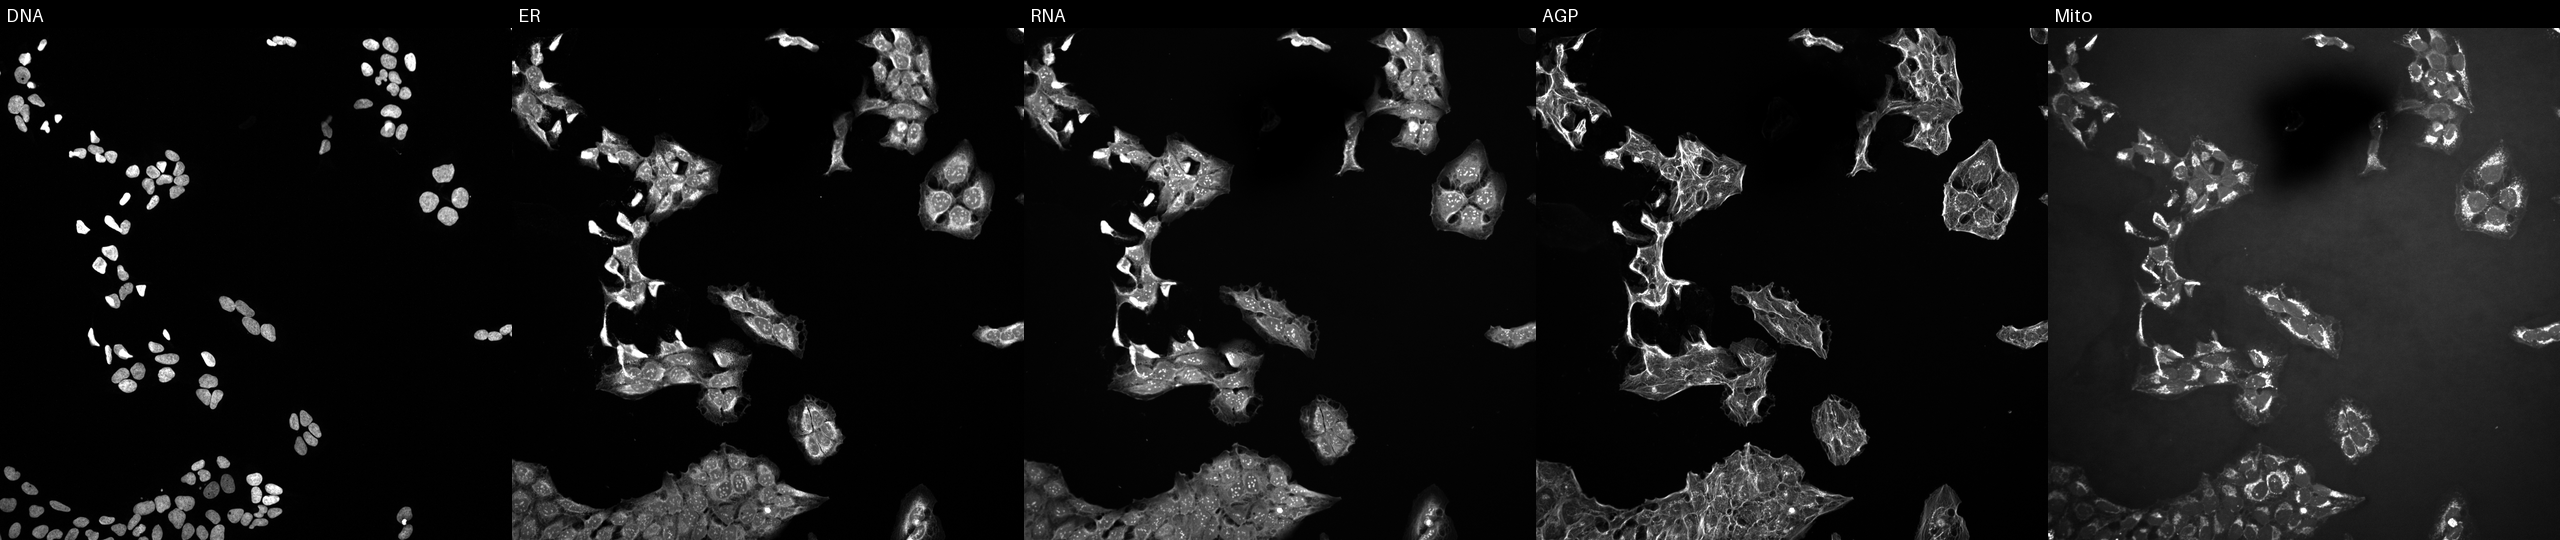
The five panels, left to right, show Hoechst 33342, concanavalin A, SYTO 14, phalloidin and WGA, MitoTracker. U2OS osteosarcoma cells perturbed with a small-molecule compound. Cell Painting assay, JUMP-CP dataset.